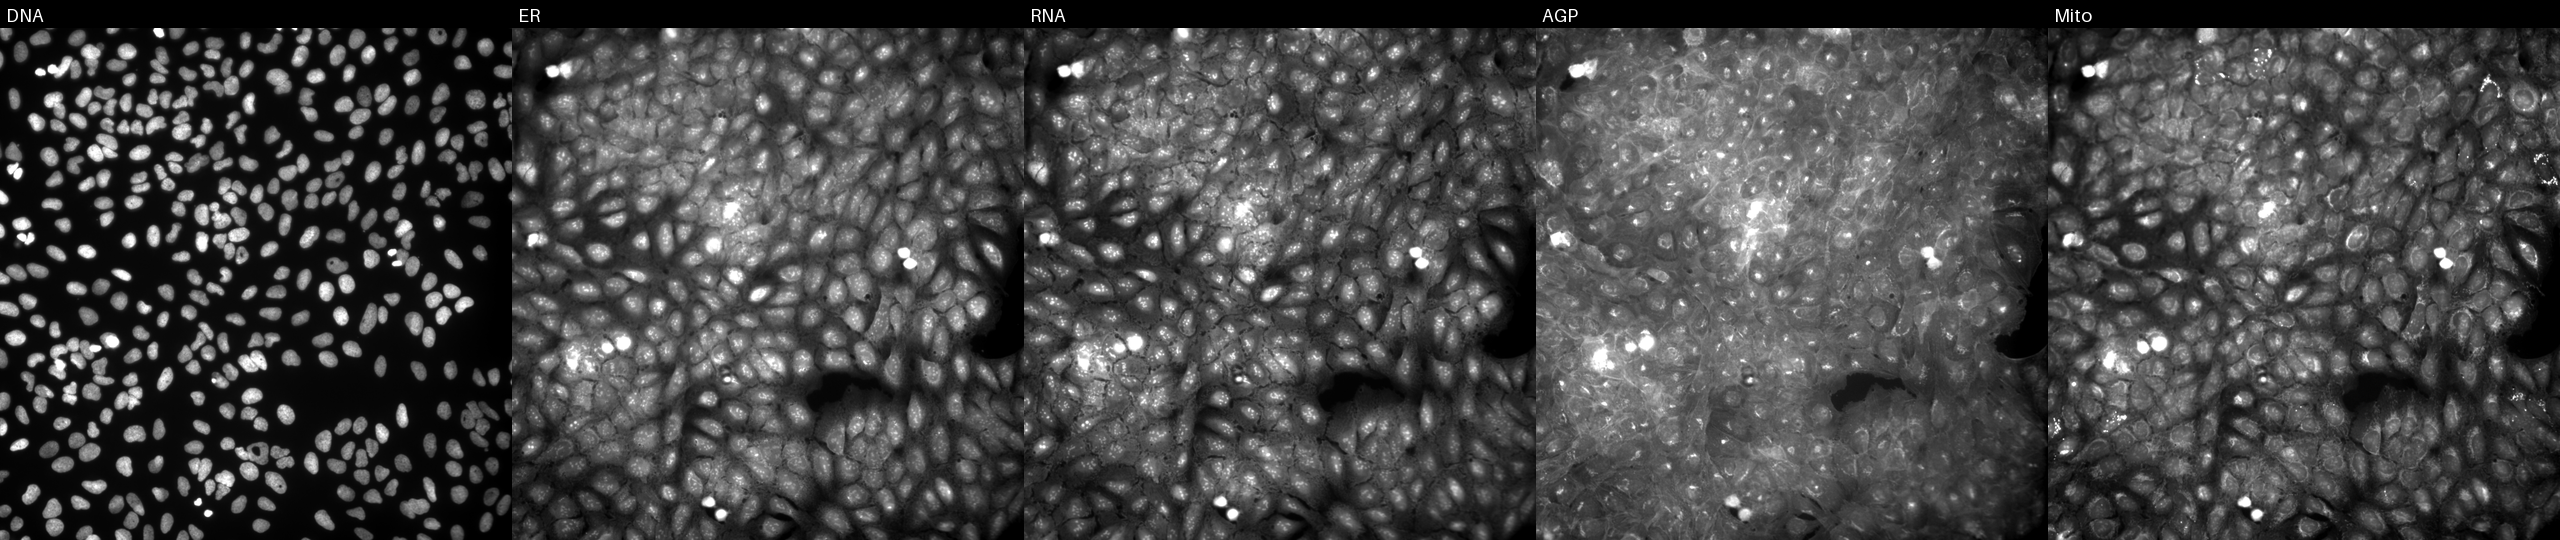
This image strip shows the five Cell Painting channels for a single field of U2OS cells exposed to a small-molecule compound (InChIKey CRDWYIKYCUCPDM-UHFFFAOYSA-N). From left to right: DNA (nuclei); ER (endoplasmic reticulum); RNA (nucleoli and cytoplasmic RNA); AGP (actin cytoskeleton, Golgi, and plasma membrane); Mito (mitochondria).